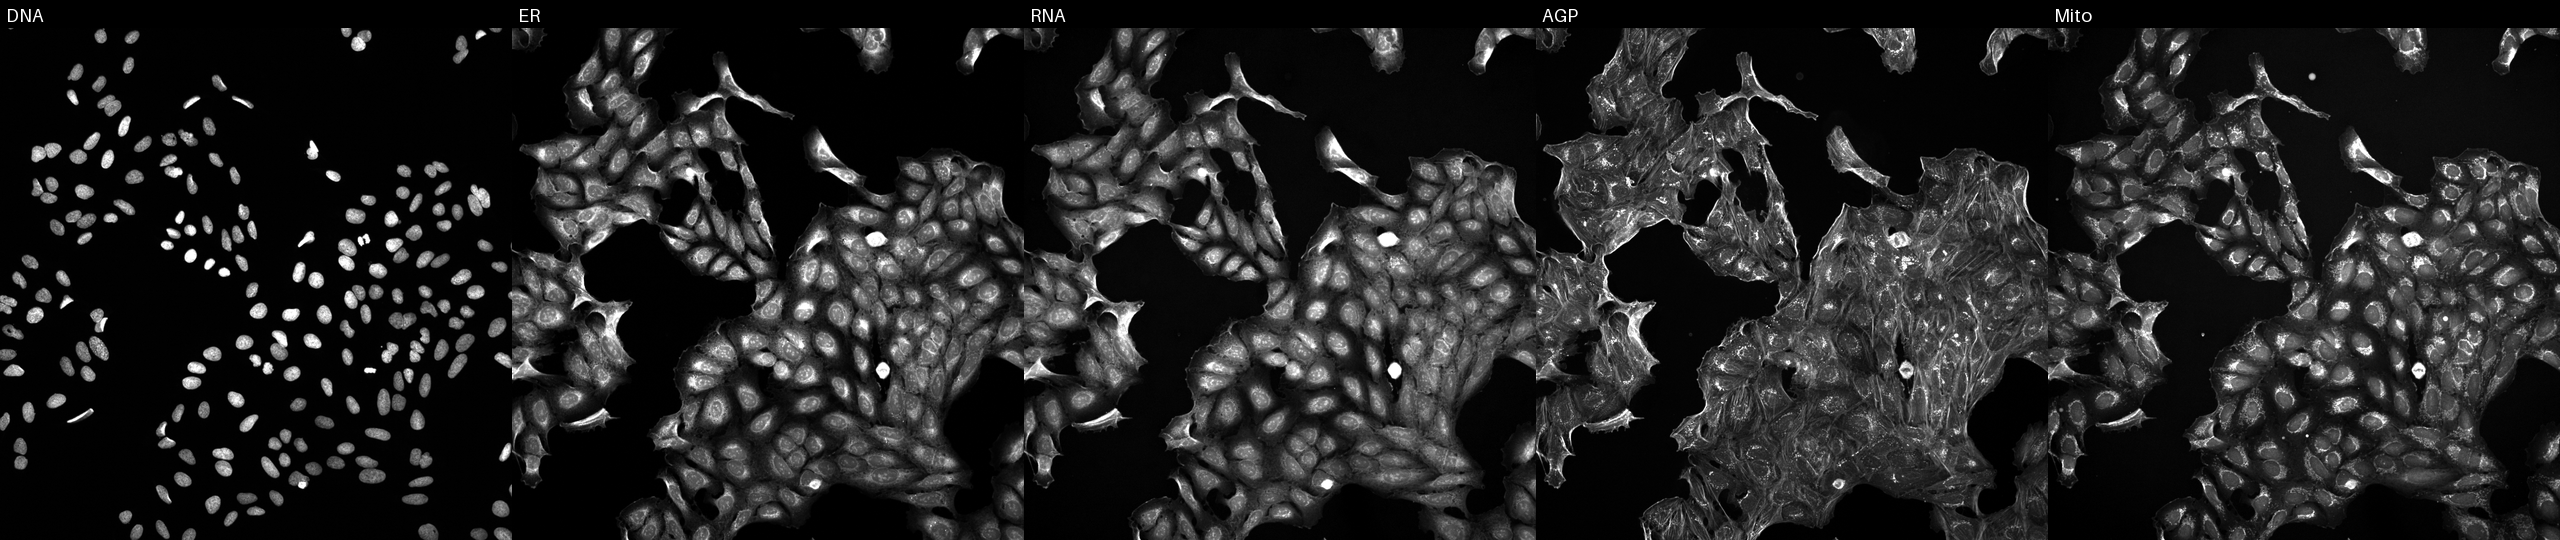
This image strip shows the five Cell Painting channels for a single field of U2OS cells perturbed with a small-molecule compound. Channels (left→right): DNA, ER, RNA, AGP, and Mito.